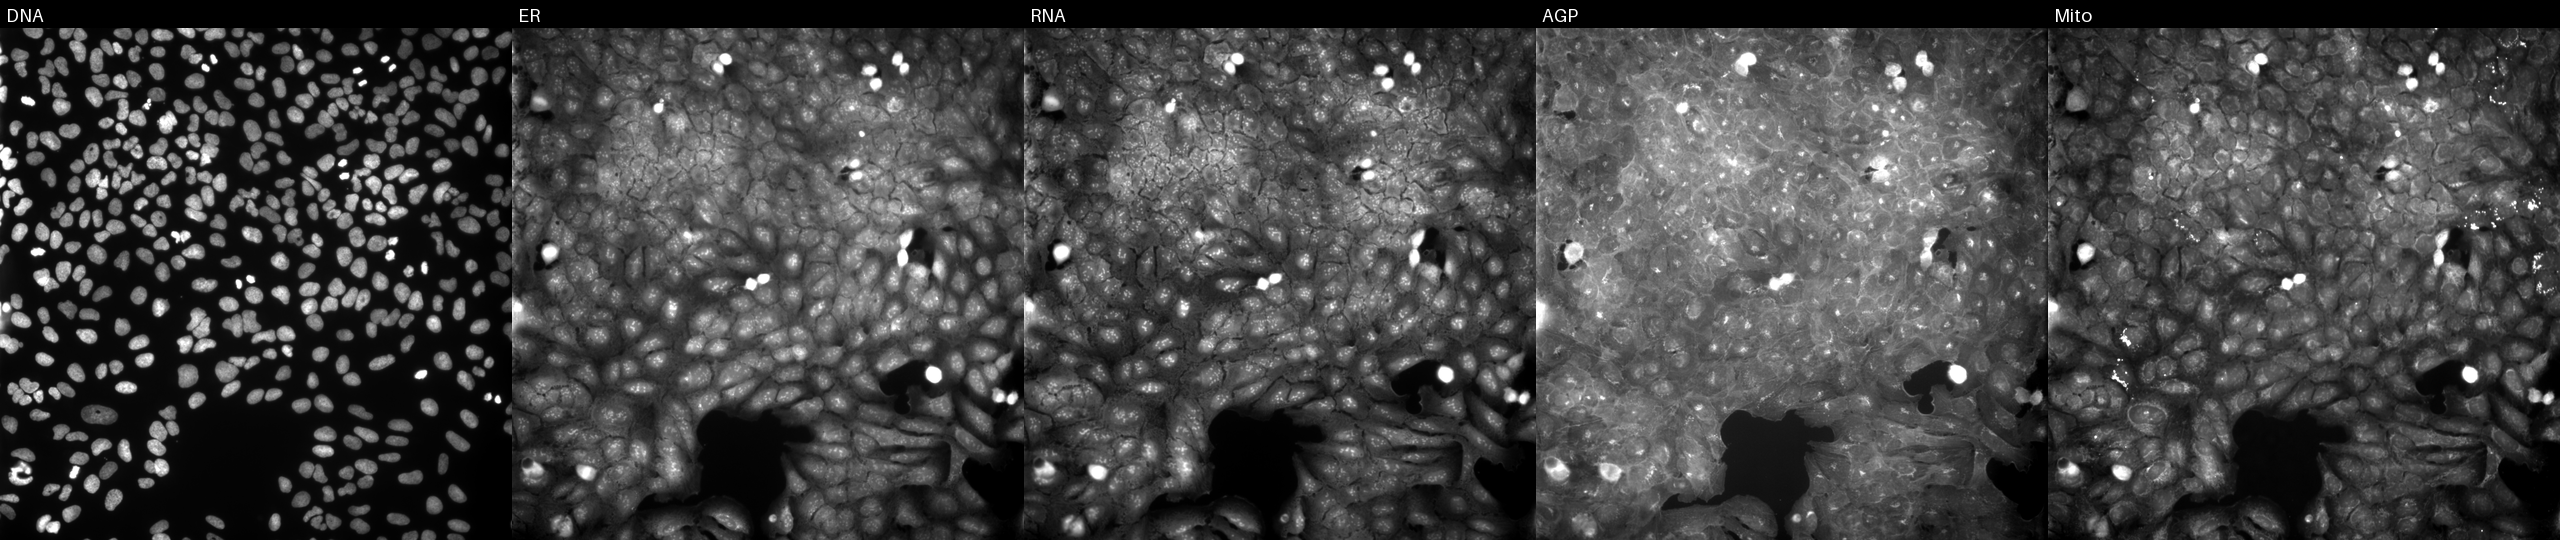
JUMP Cell Painting — COMPOUND plate. U2OS cells perturbed with a small-molecule compound (InChIKey IOZVKDXPBWBUKY-UHFFFAOYSA-N) (JUMP id JCP2022_036469). Panels show, left to right, Hoechst 33342, concanavalin A, SYTO 14, phalloidin and WGA, MitoTracker.